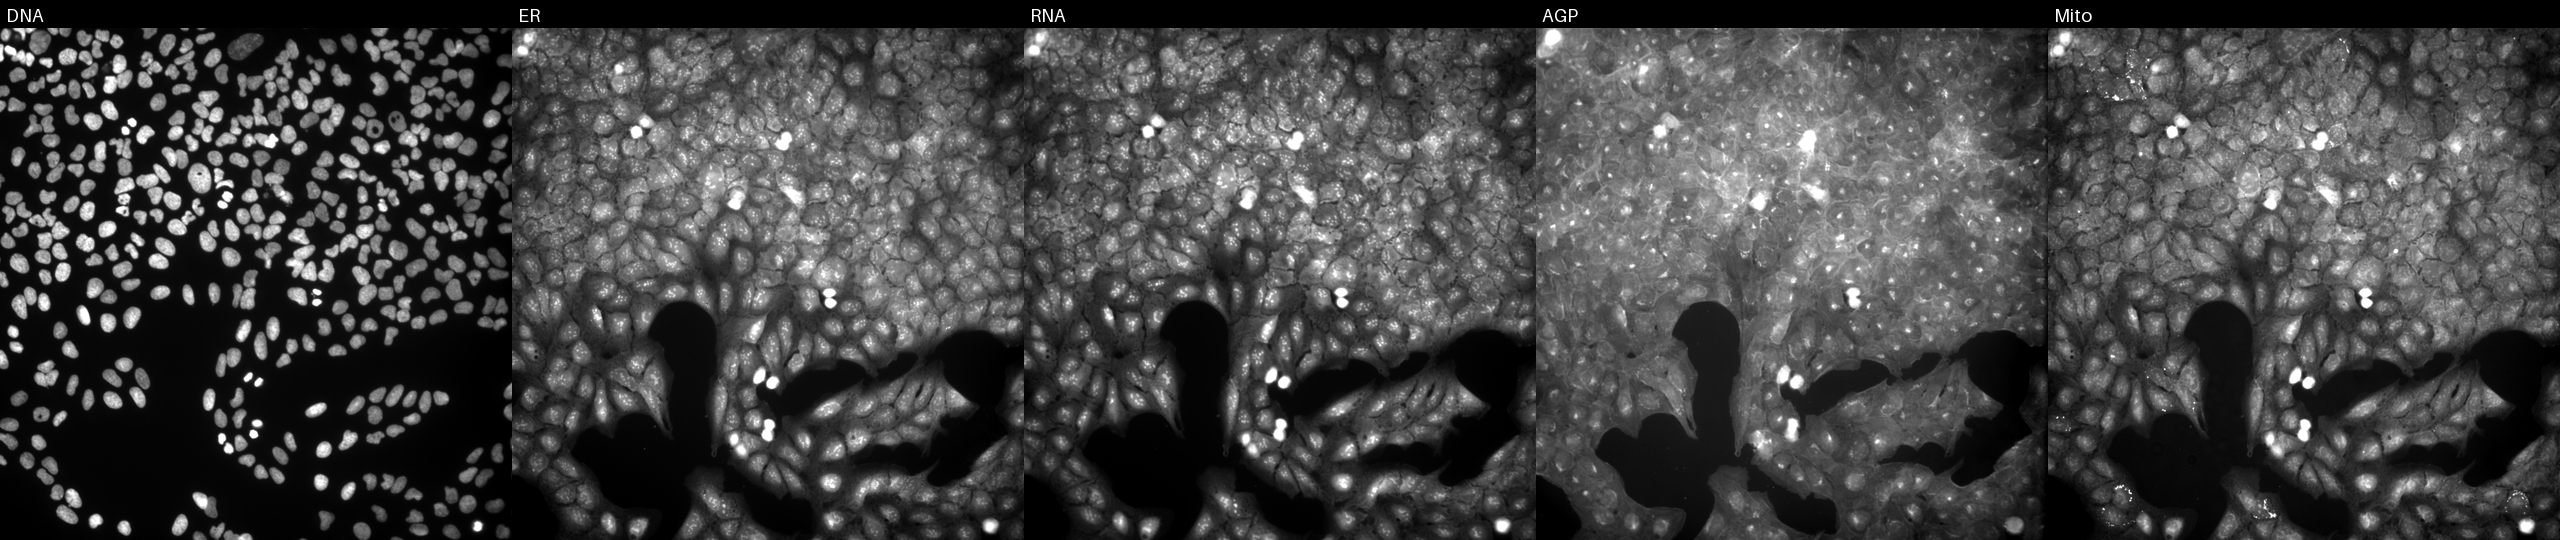
JUMP Cell Painting — COMPOUND plate. U2OS cells treated with a small-molecule compound. The five panels, left to right, show DNA, ER, RNA, AGP, and Mito.